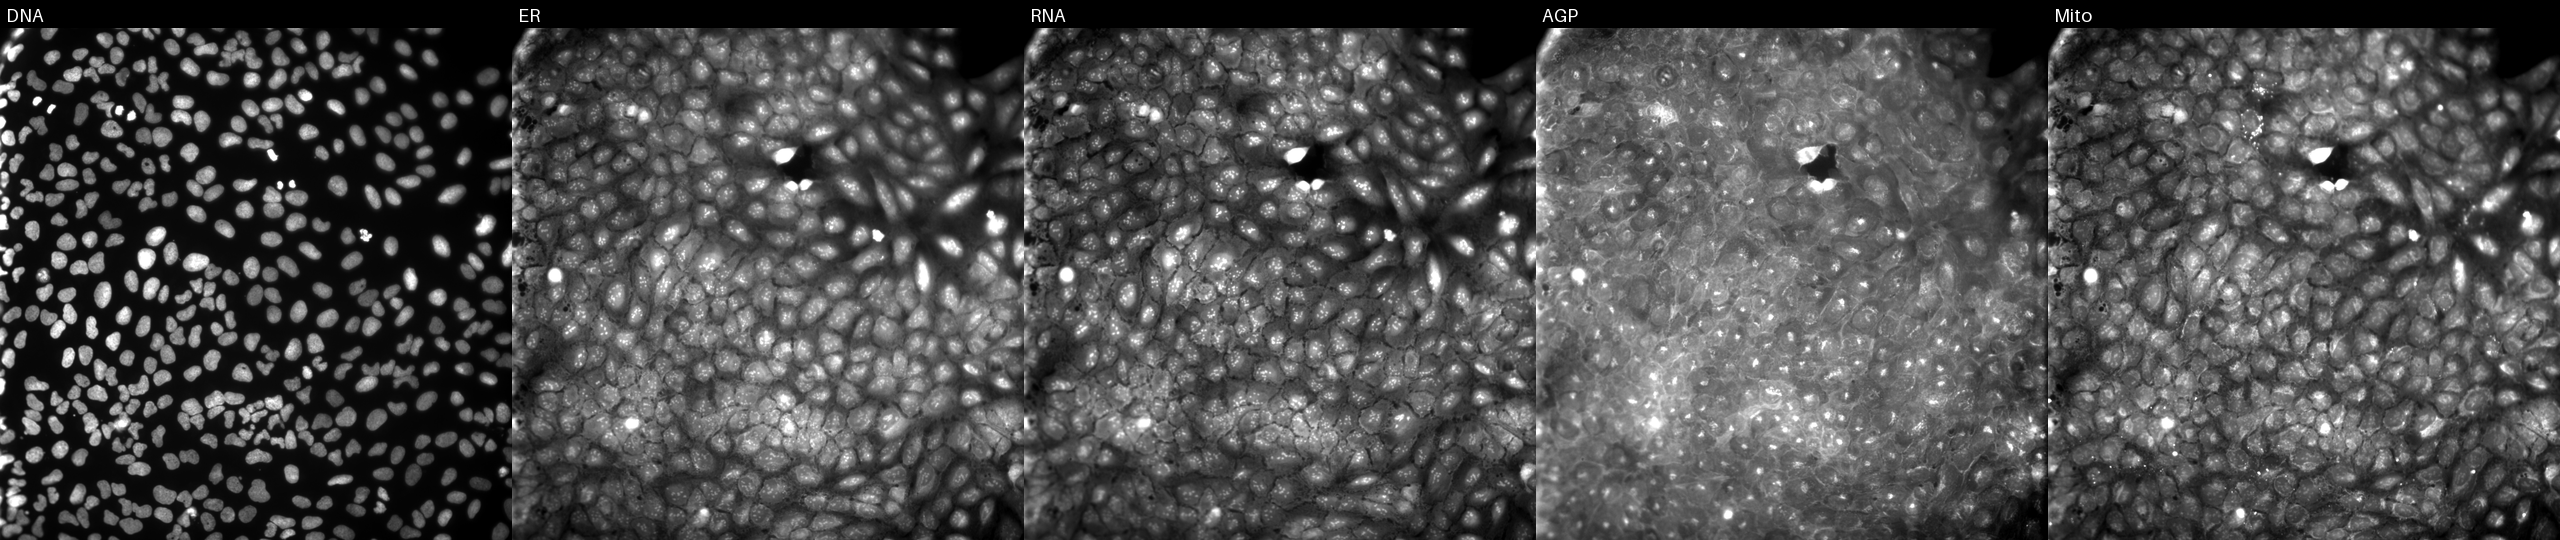
High-content fluorescence microscopy (Cell Painting). Cell line: U2OS. Perturbation: exposed to a small-molecule compound (JUMP id JCP2022_005280). Panels show, left to right, DNA, ER, RNA, AGP, and Mito. Source 9, plate GR00003381, well Y05.